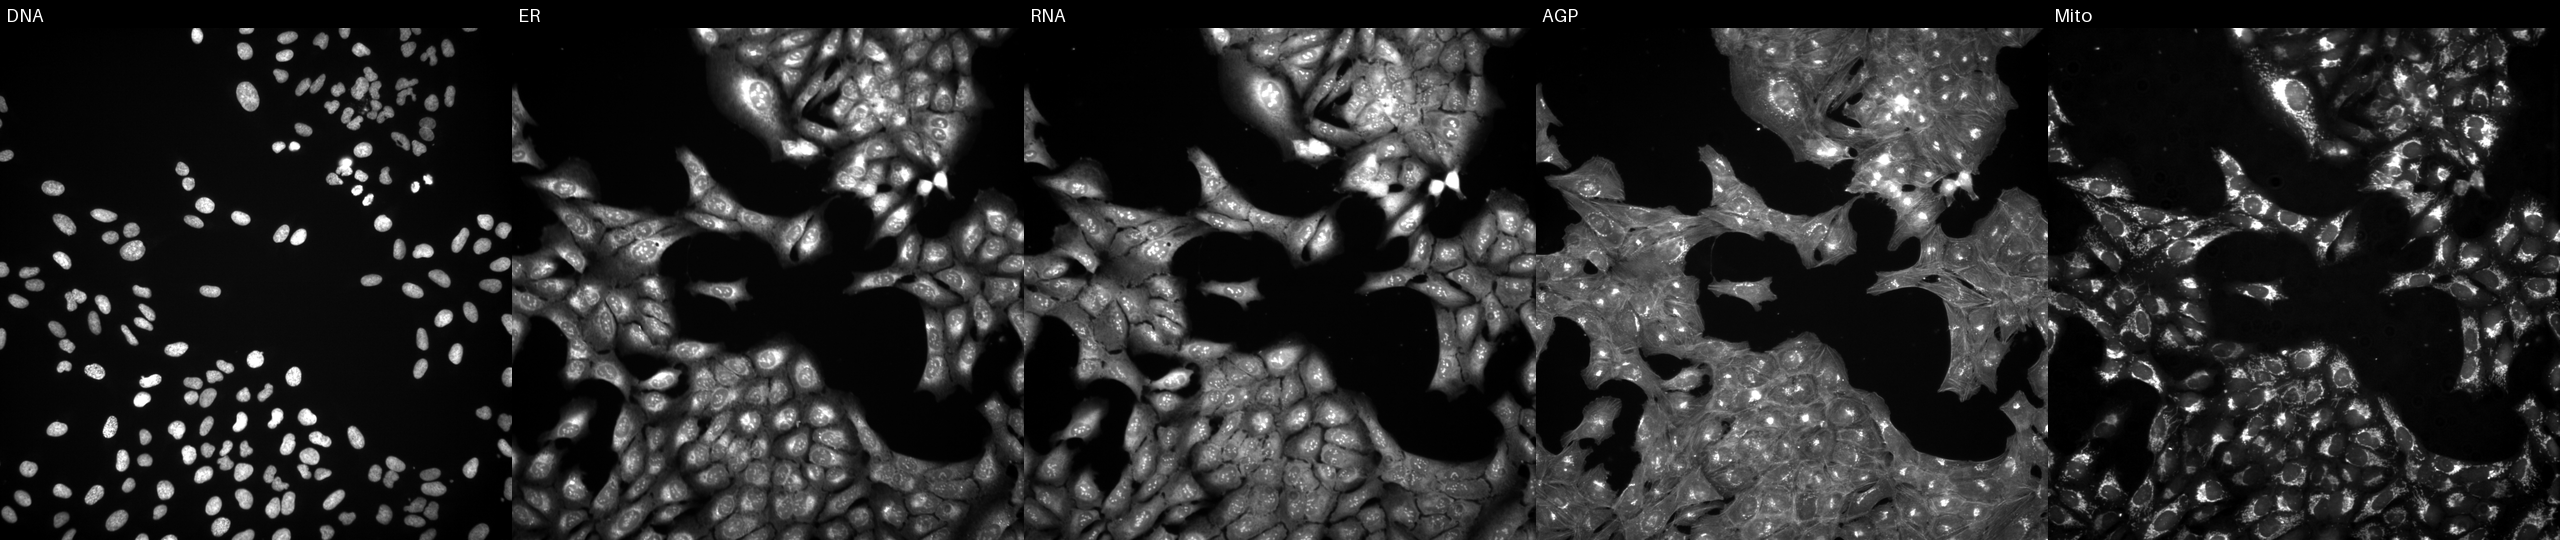
The five panels, left to right, show Hoechst 33342, concanavalin A, SYTO 14, phalloidin and WGA, MitoTracker. U2OS osteosarcoma cells exposed to DMSO alone as a negative control (JUMP id JCP2022_033924). Cell Painting assay, JUMP-CP dataset.